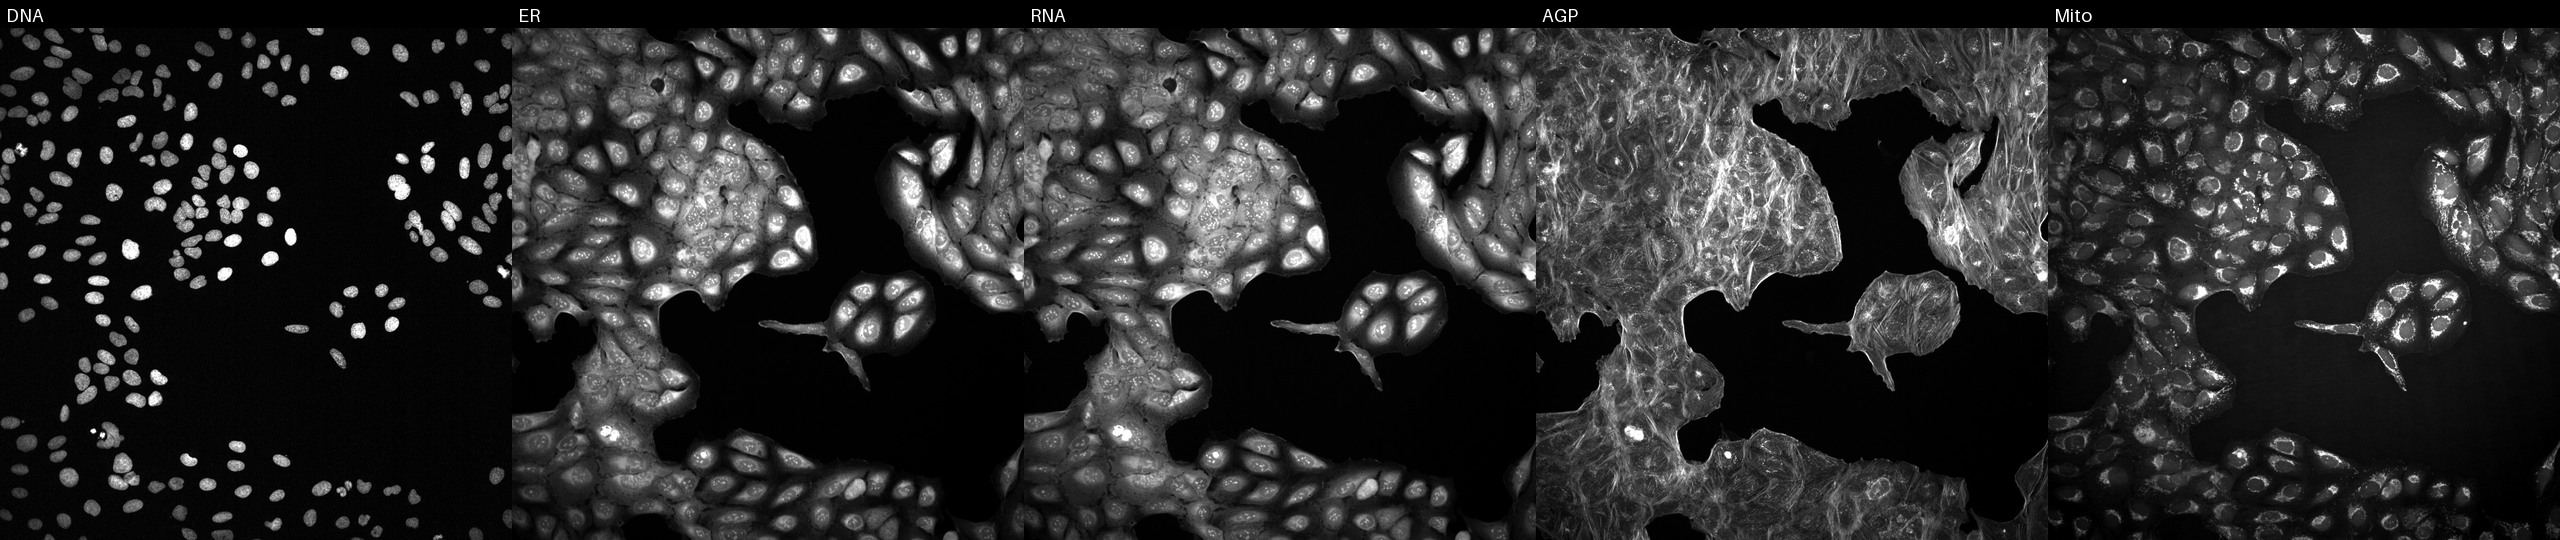
Panels show, left to right, DNA (nuclei); ER (endoplasmic reticulum); RNA (nucleoli and cytoplasmic RNA); AGP (actin cytoskeleton, Golgi, and plasma membrane); Mito (mitochondria). U2OS osteosarcoma cells with an unidentified perturbation (not annotated in JUMP metadata). Cell Painting assay, JUMP-CP dataset. Source 2, plate 1053601763, well J06.